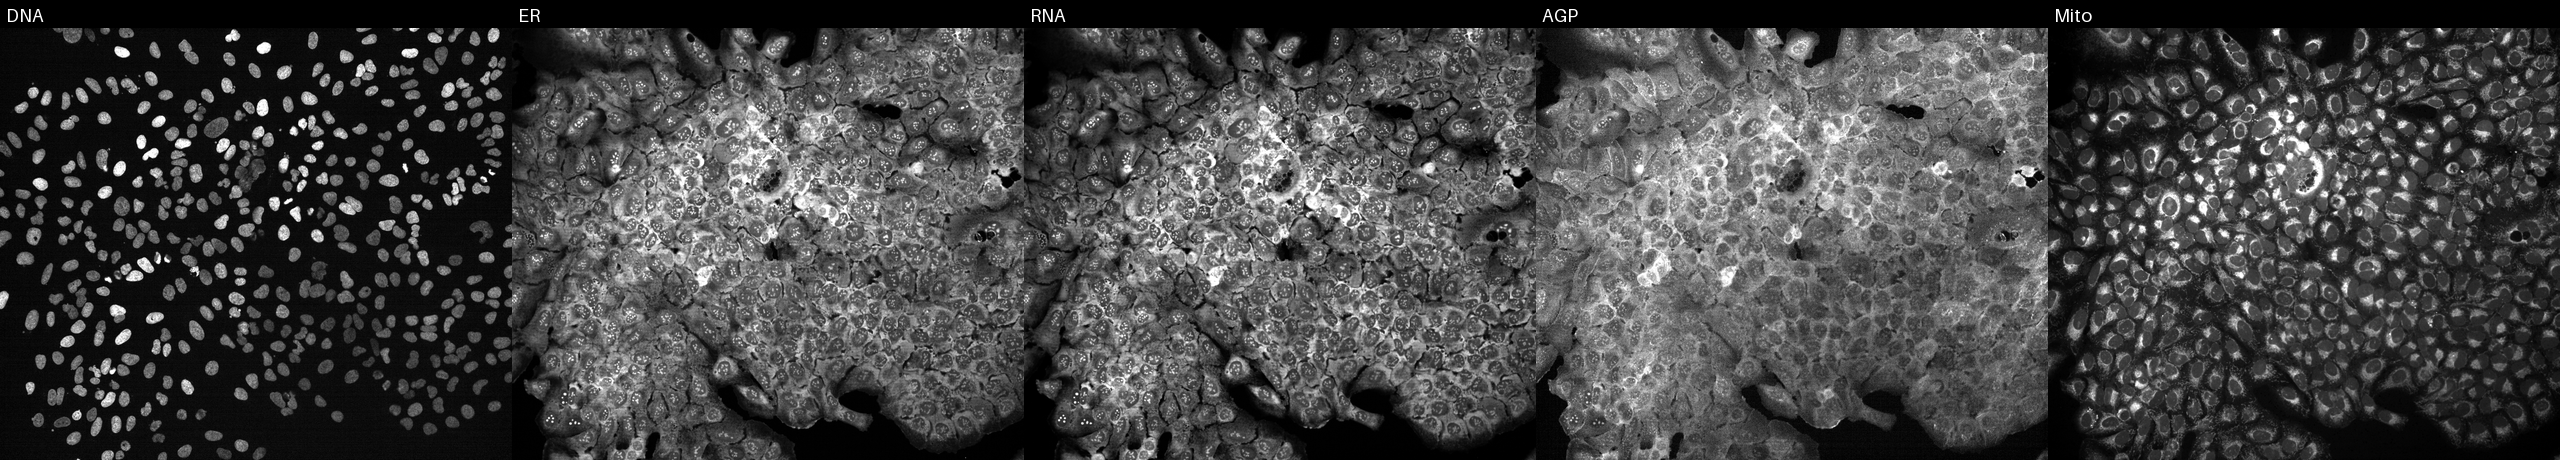
Channels (left→right): DNA (nuclei); ER (endoplasmic reticulum); RNA (nucleoli and cytoplasmic RNA); AGP (actin cytoskeleton, Golgi, and plasma membrane); Mito (mitochondria). U2OS osteosarcoma cells CRISPR-edited to disrupt PDZK1 (JUMP id JCP2022_805035). Cell Painting assay, JUMP-CP dataset. Source 13, plate CP-CC9-R3-02, well M14.